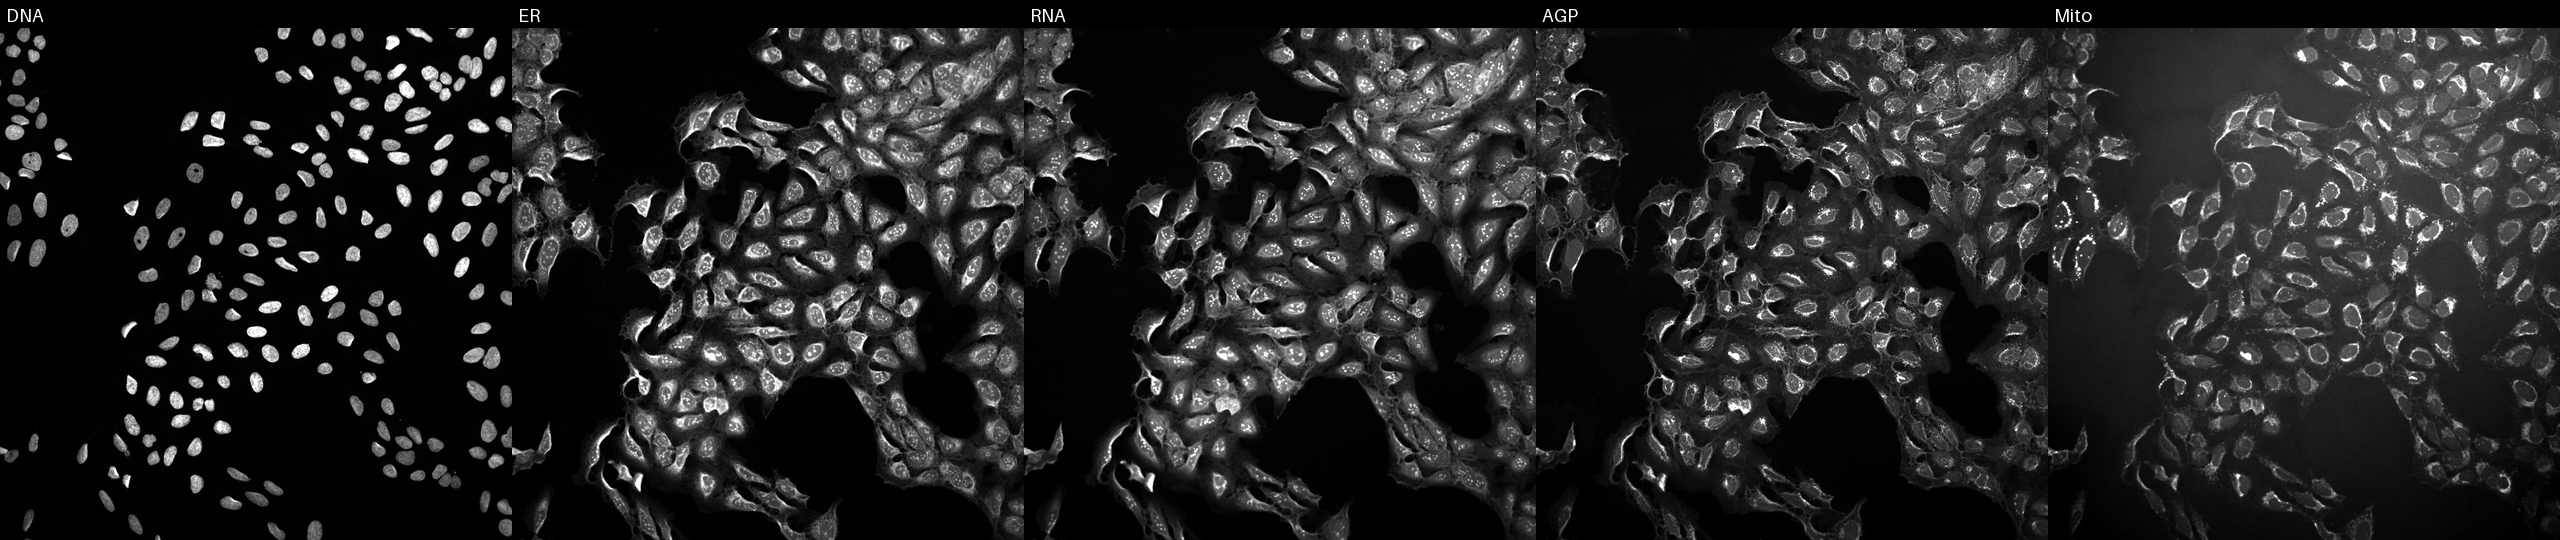
Channels (left→right): Hoechst 33342, concanavalin A, SYTO 14, phalloidin and WGA, MitoTracker. U2OS osteosarcoma cells perturbed with a small-molecule compound (InChIKey SNICXCGAKADSCV-UHFFFAOYSA-N) (JUMP id JCP2022_084364). Cell Painting assay, JUMP-CP dataset.